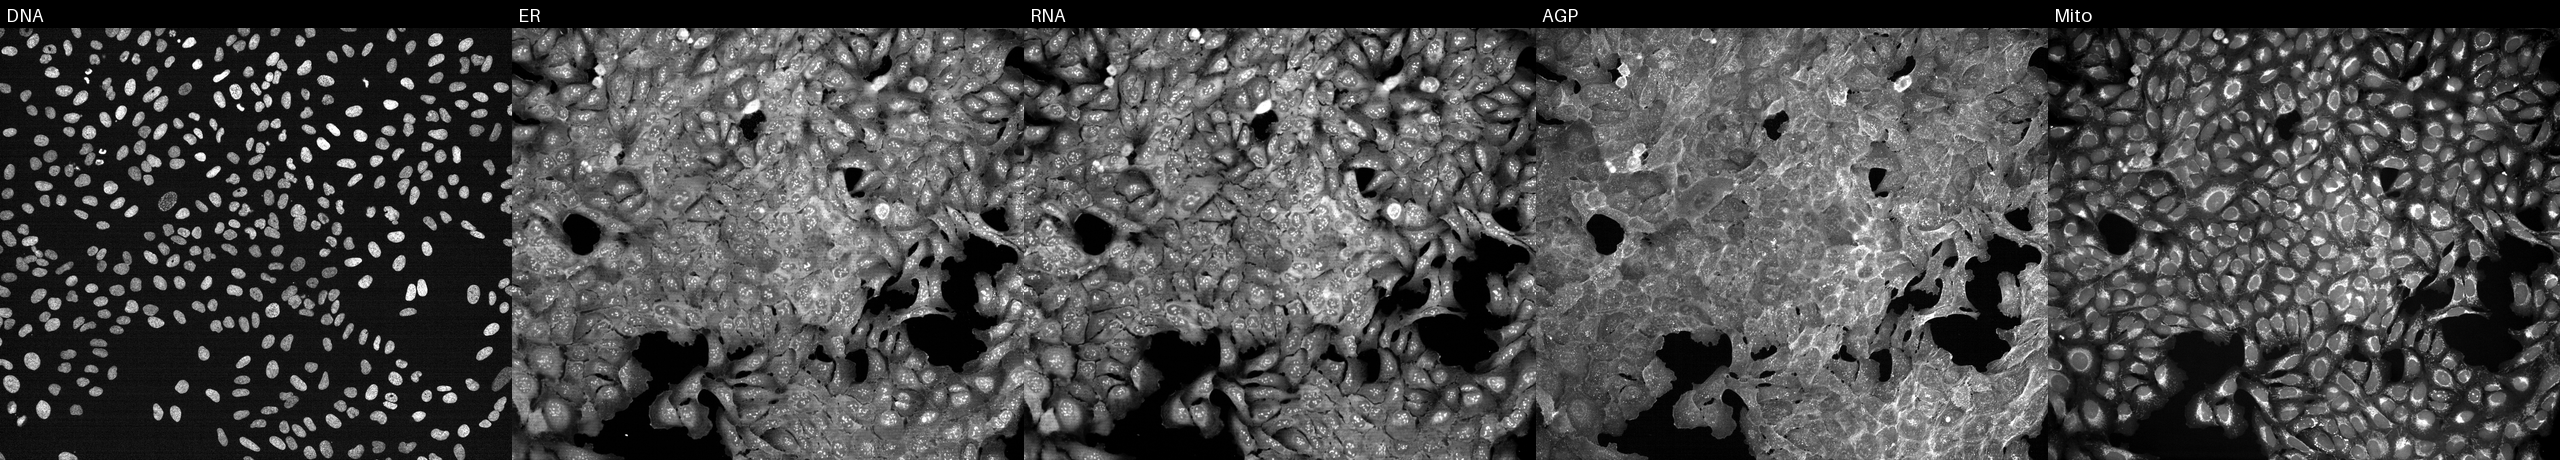
High-content fluorescence microscopy (Cell Painting). Cell line: U2OS. Perturbation: exposed to a small-molecule compound (InChIKey YYOOFJZTRCPVFD-UHFFFAOYSA-N). The five panels, left to right, show DNA, ER, RNA, AGP, and Mito. Source 7, plate CP3-SC1-25, well B06.